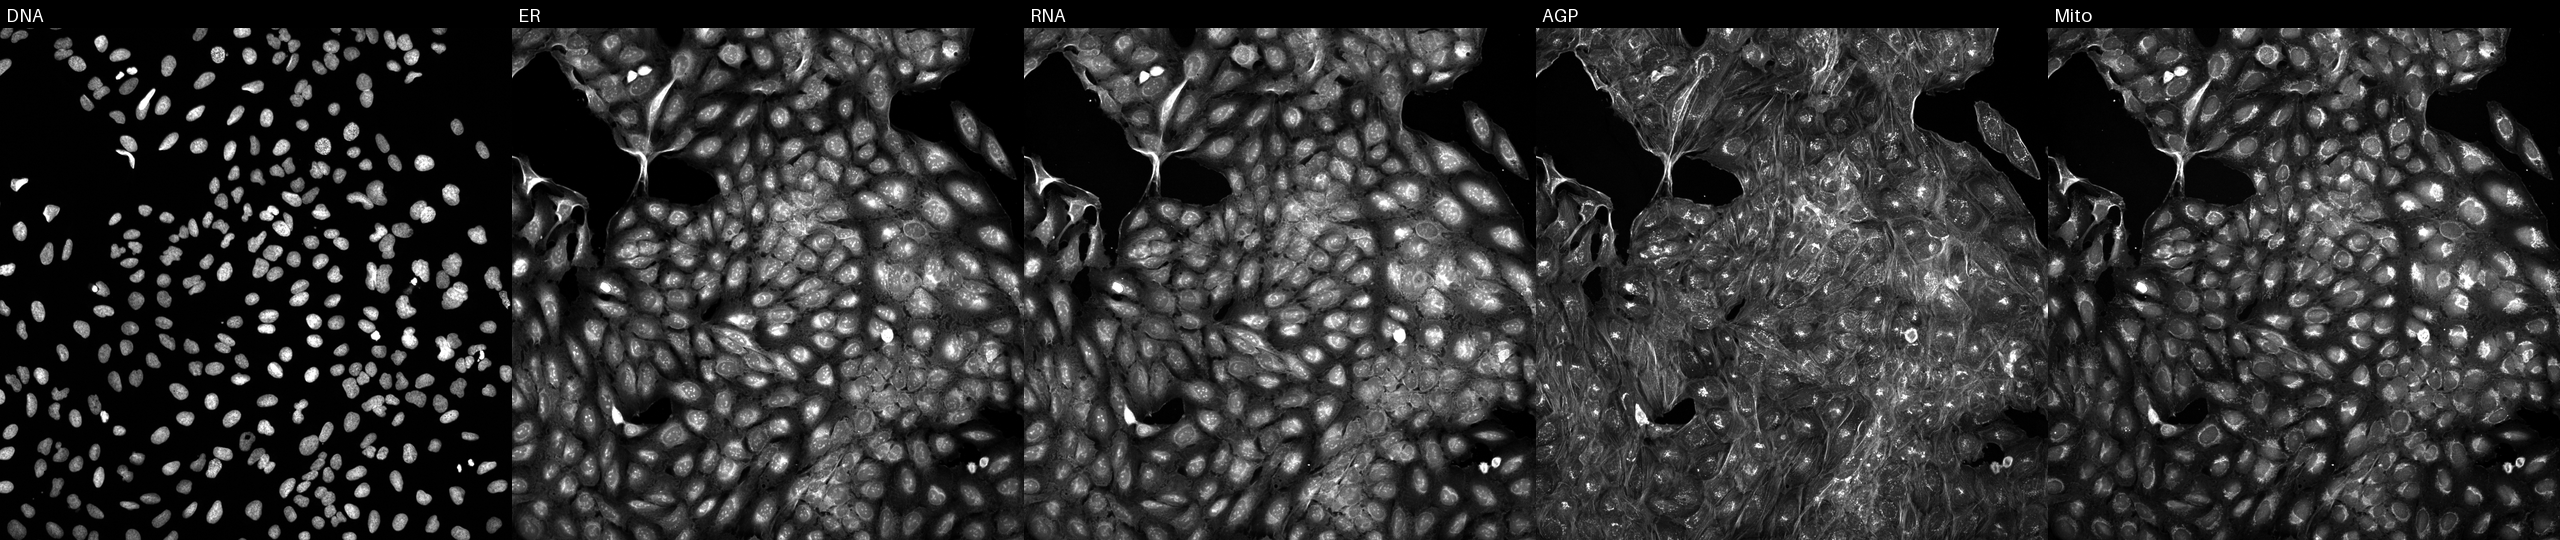
This image strip shows the five Cell Painting channels for a single field of U2OS cells exposed to a small-molecule compound (InChIKey JWPAMYIXAMVFGQ-UHFFFAOYSA-N) [SMILES: c1ccc(OCC2CCCN2Cc2n[nH]c(C3CC3)n2)cc1]. Channels (left→right): Hoechst 33342, concanavalin A, SYTO 14, phalloidin and WGA, MitoTracker. Source 5, plate APTJUM106, well E20.